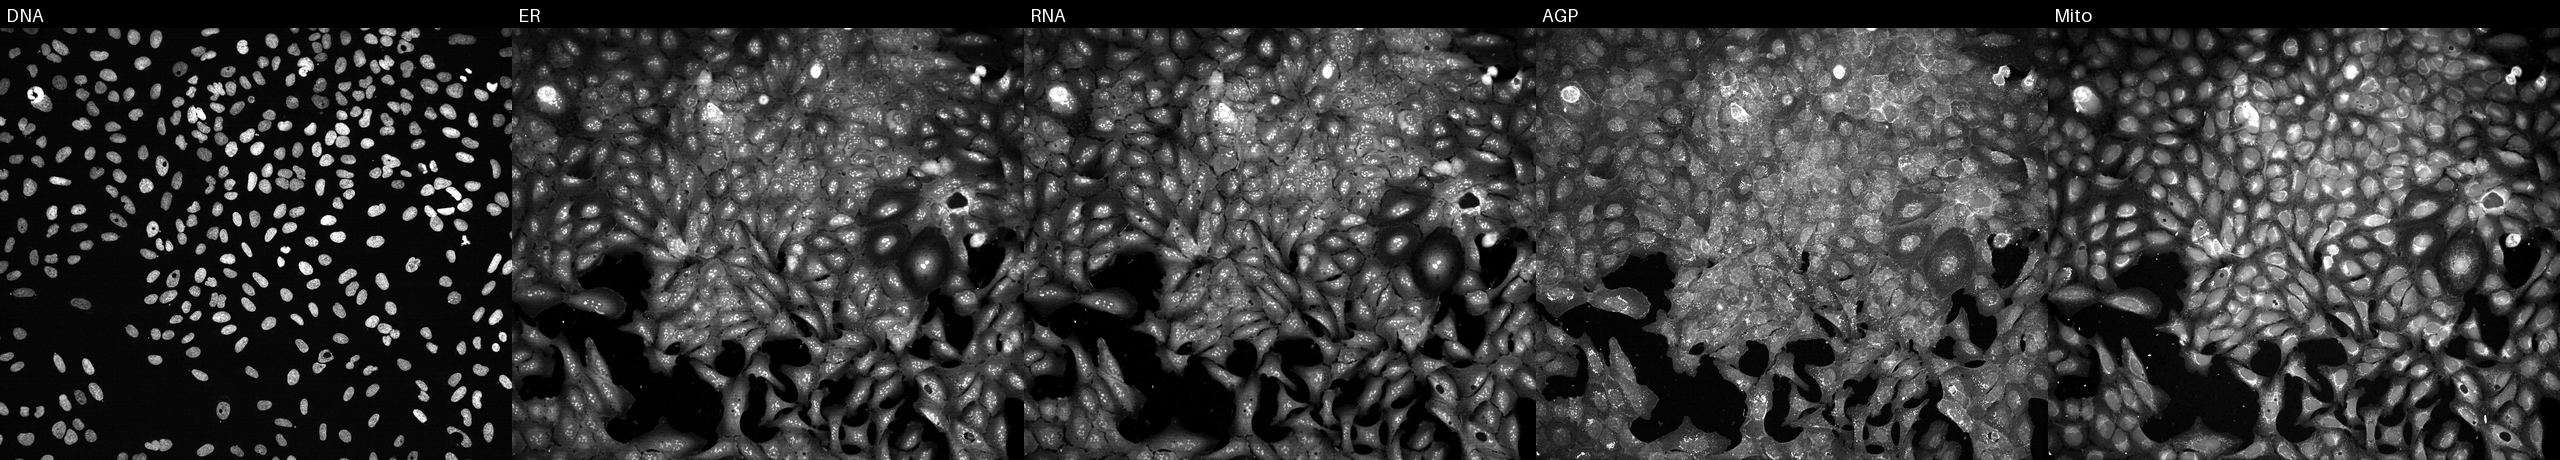
U2OS cells, Cell Painting assay, with ASF1A knocked out by CRISPR (JUMP id JCP2022_800638). Channels (left→right): DNA (nuclei); ER (endoplasmic reticulum); RNA (nucleoli and cytoplasmic RNA); AGP (actin cytoskeleton, Golgi, and plasma membrane); Mito (mitochondria). Each panel is percentile-stretched 16-bit fluorescence. Source 13, plate CP-CC9-R1-01, well I07.